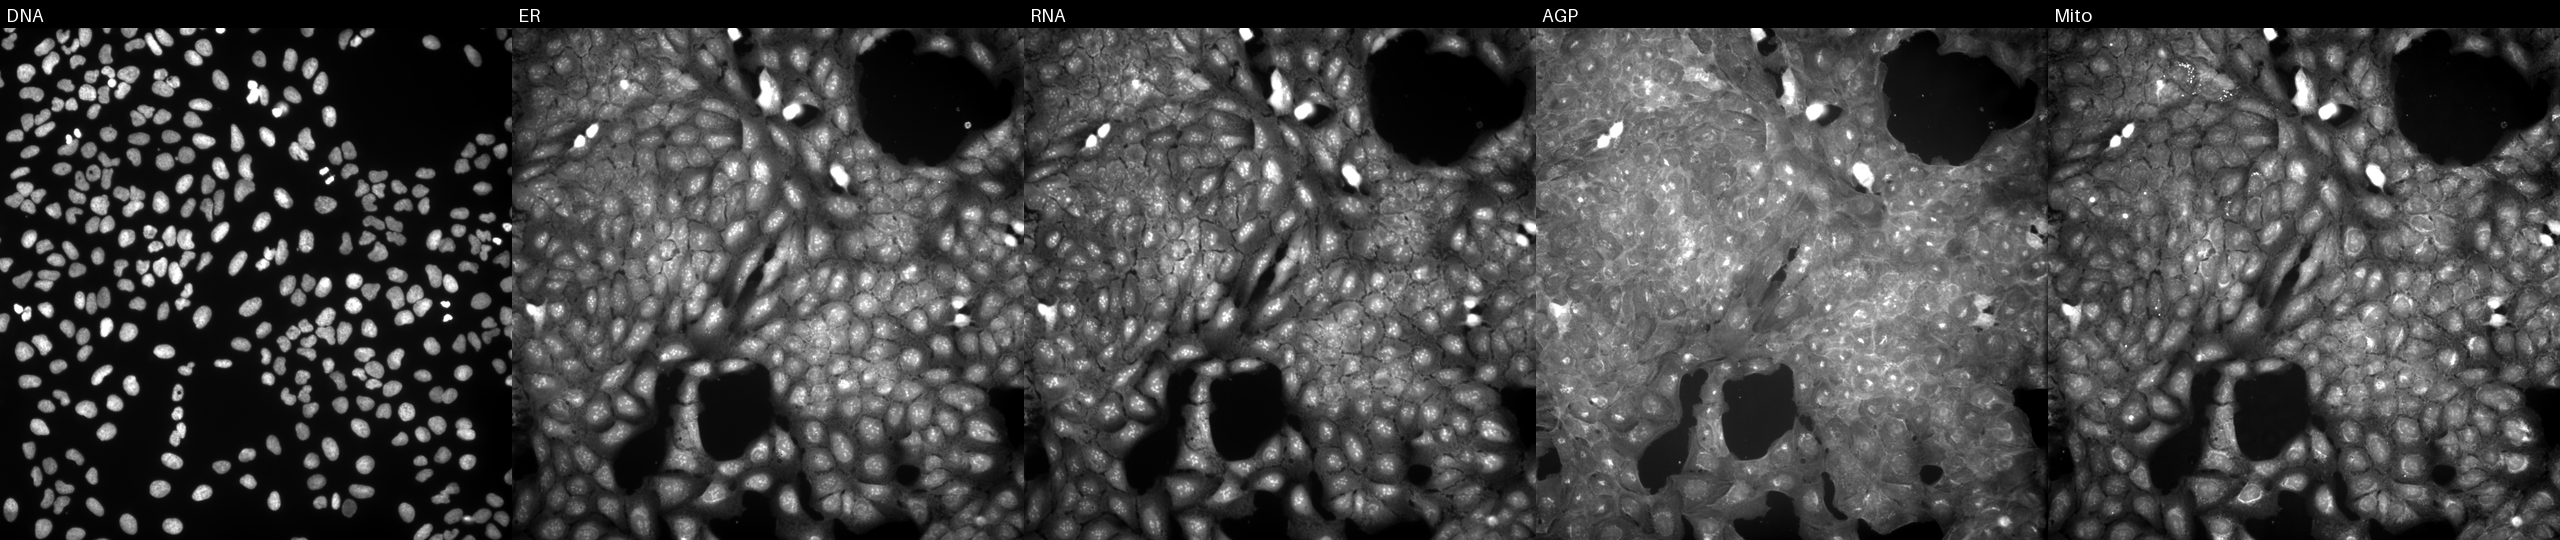
From left to right: DNA (nuclei); ER (endoplasmic reticulum); RNA (nucleoli and cytoplasmic RNA); AGP (actin cytoskeleton, Golgi, and plasma membrane); Mito (mitochondria). U2OS osteosarcoma cells perturbed with a small-molecule compound (JUMP id JCP2022_065149). Cell Painting assay, JUMP-CP dataset.